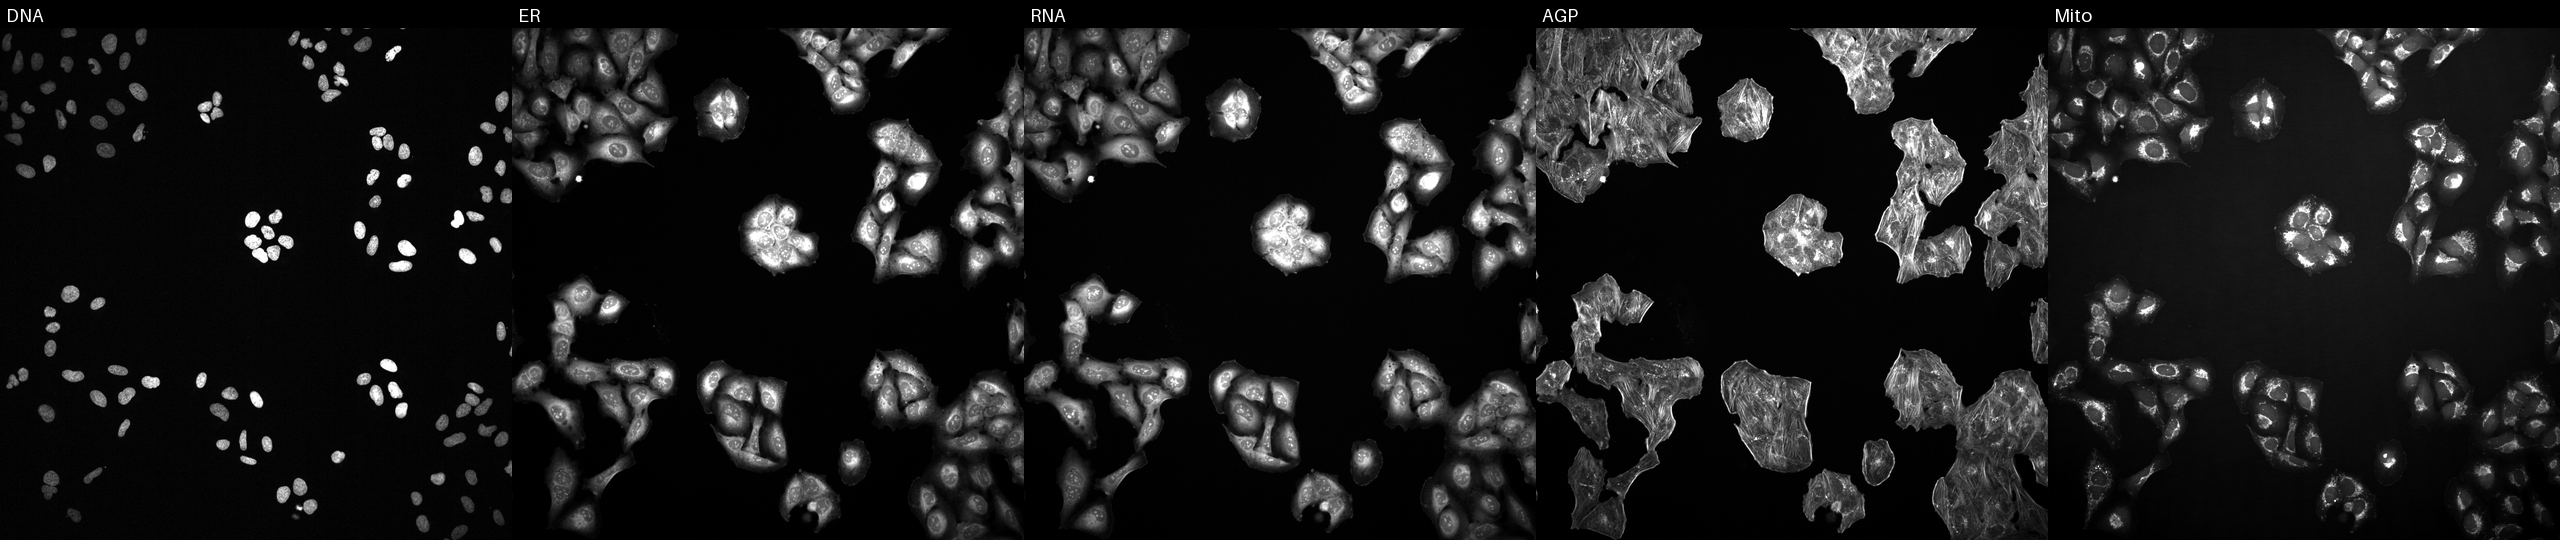
High-content fluorescence microscopy (Cell Painting). Cell line: U2OS. Perturbation: treated with NVS-PAK1-1 (positive-control compound). From left to right: DNA, ER, RNA, AGP, and Mito.